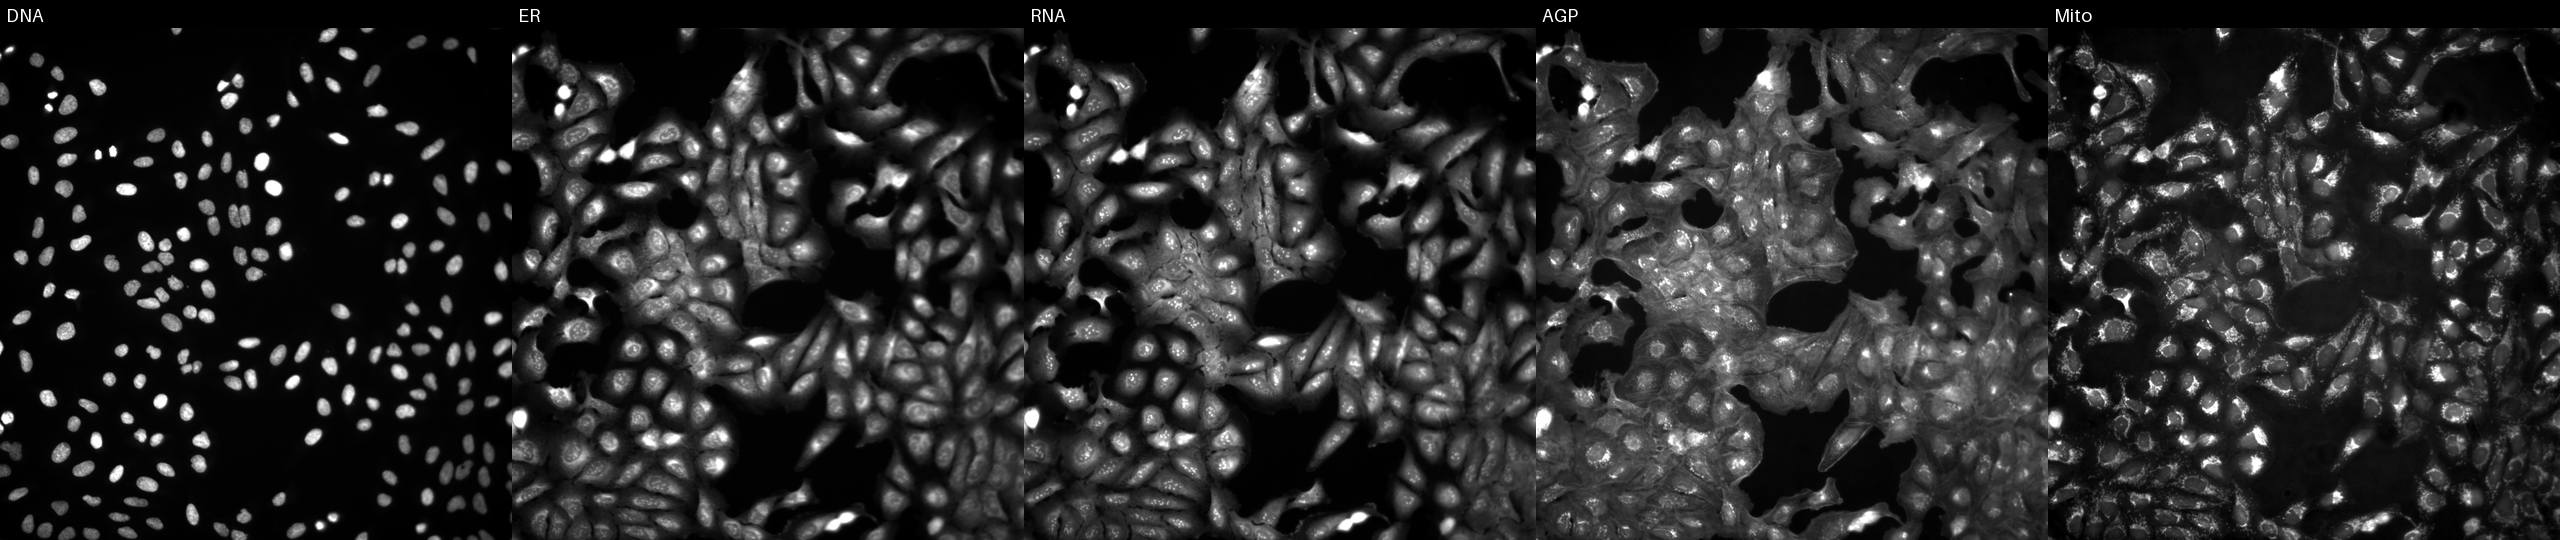
The five panels, left to right, show Hoechst 33342, concanavalin A, SYTO 14, phalloidin and WGA, MitoTracker. U2OS osteosarcoma cells in an empty control well (no perturbation) (JUMP id JCP2022_999999). Cell Painting assay, JUMP-CP dataset.